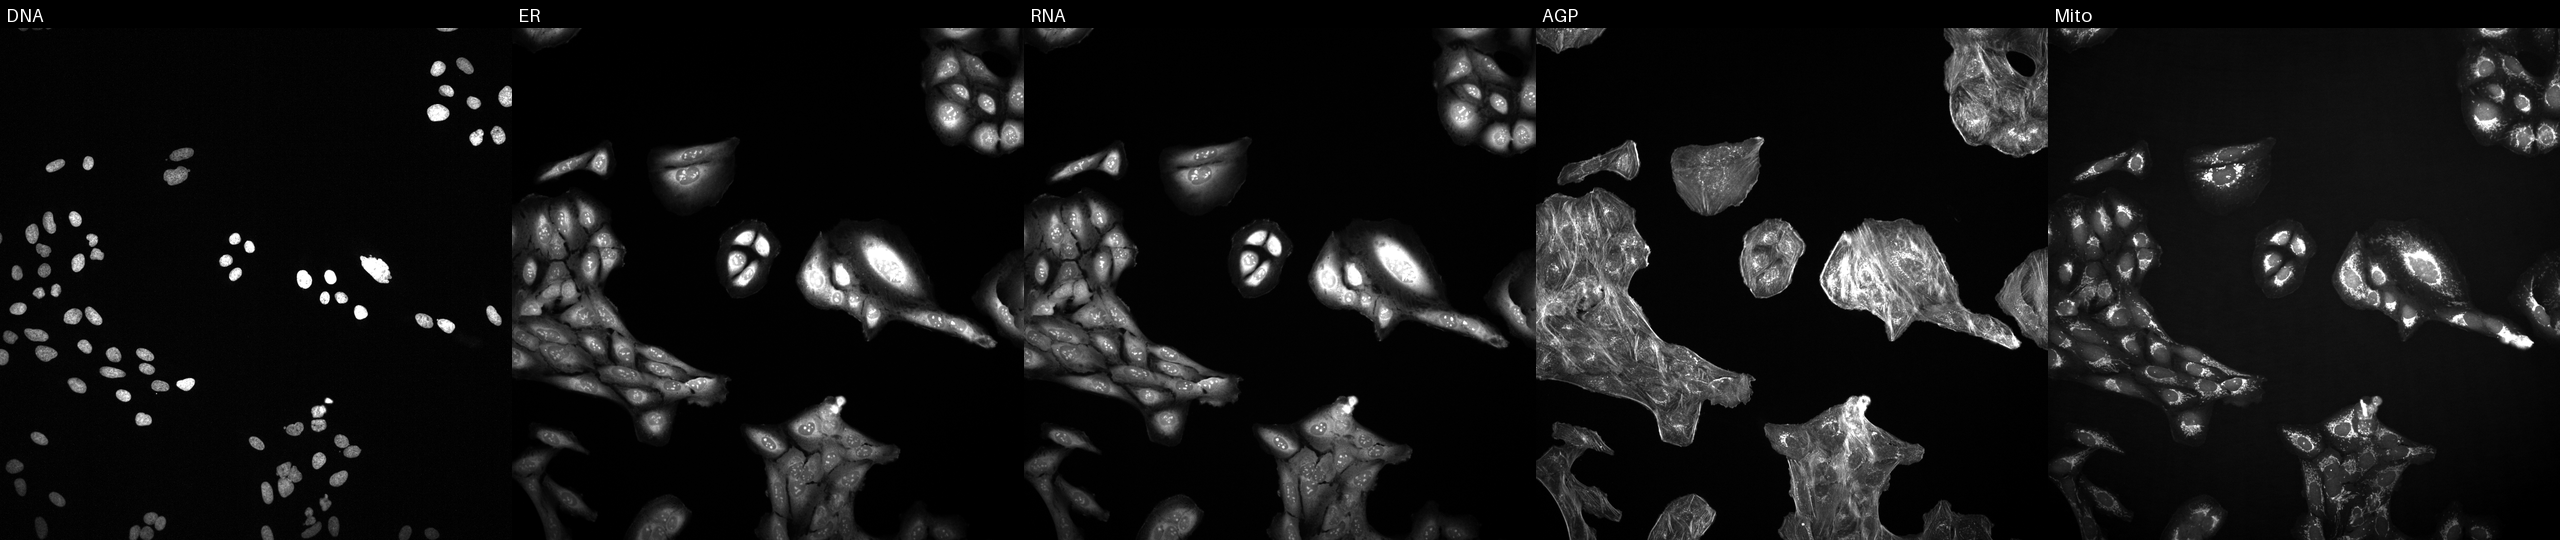
This image strip shows the five Cell Painting channels for a single field of U2OS cells exposed to DMSO alone as a negative control (JUMP id JCP2022_033924). From left to right: DNA (nuclei); ER (endoplasmic reticulum); RNA (nucleoli and cytoplasmic RNA); AGP (actin cytoskeleton, Golgi, and plasma membrane); Mito (mitochondria). Source 2, plate 1053597936, well A05.